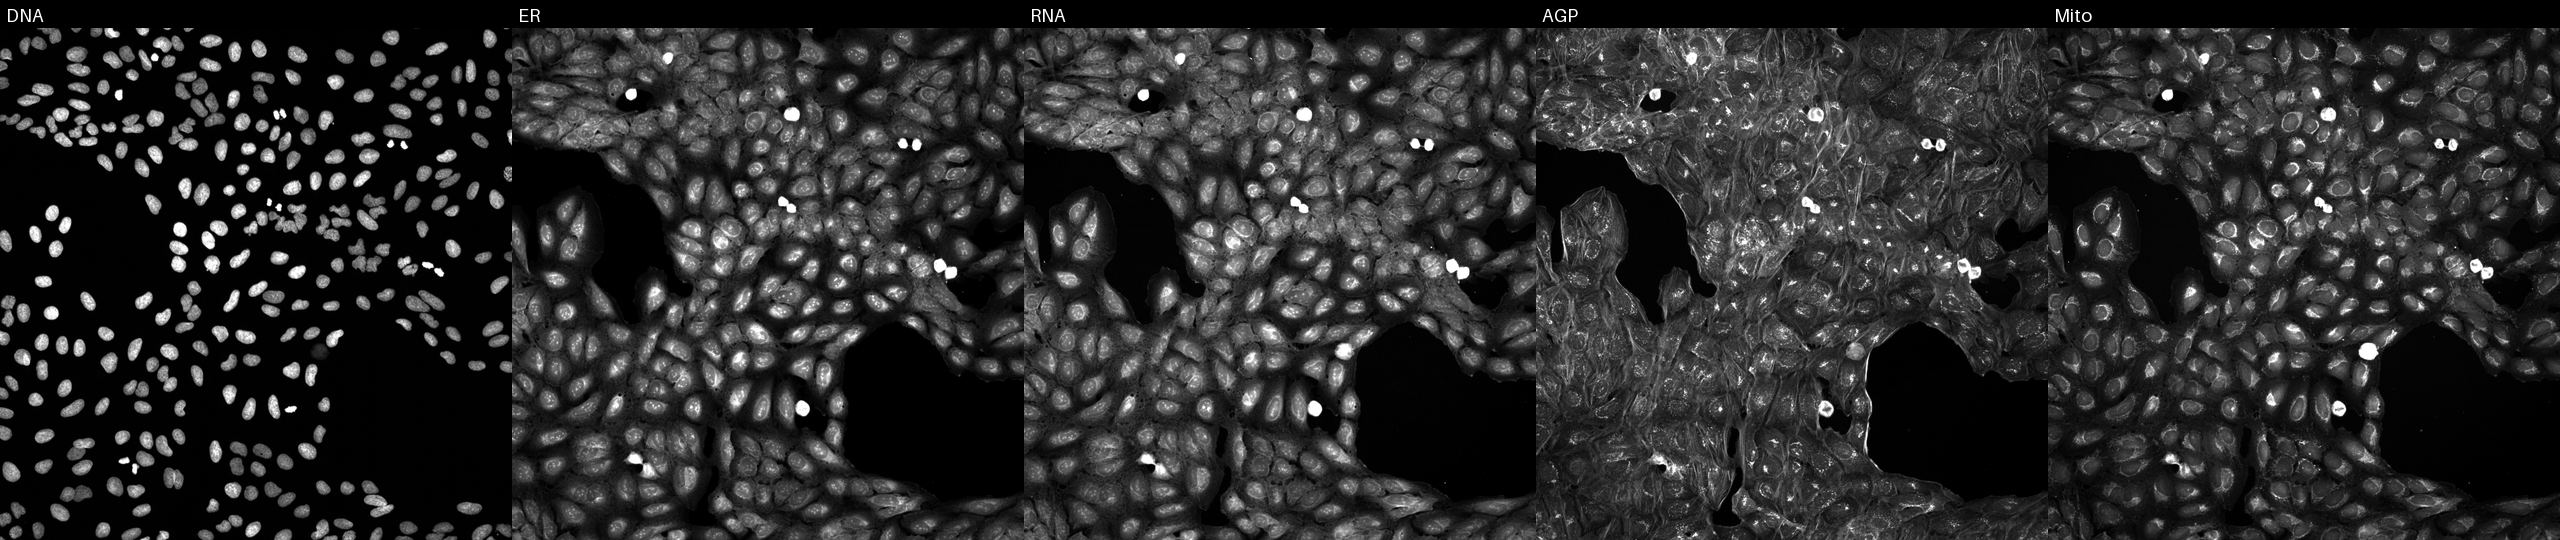
Panels show, left to right, DNA (nuclei); ER (endoplasmic reticulum); RNA (nucleoli and cytoplasmic RNA); AGP (actin cytoskeleton, Golgi, and plasma membrane); Mito (mitochondria). U2OS osteosarcoma cells treated with a small-molecule compound (InChIKey HOOCQUHOWBSXGW-UHFFFAOYSA-N). Cell Painting assay, JUMP-CP dataset. Source 5, plate APTJUM106, well E09.